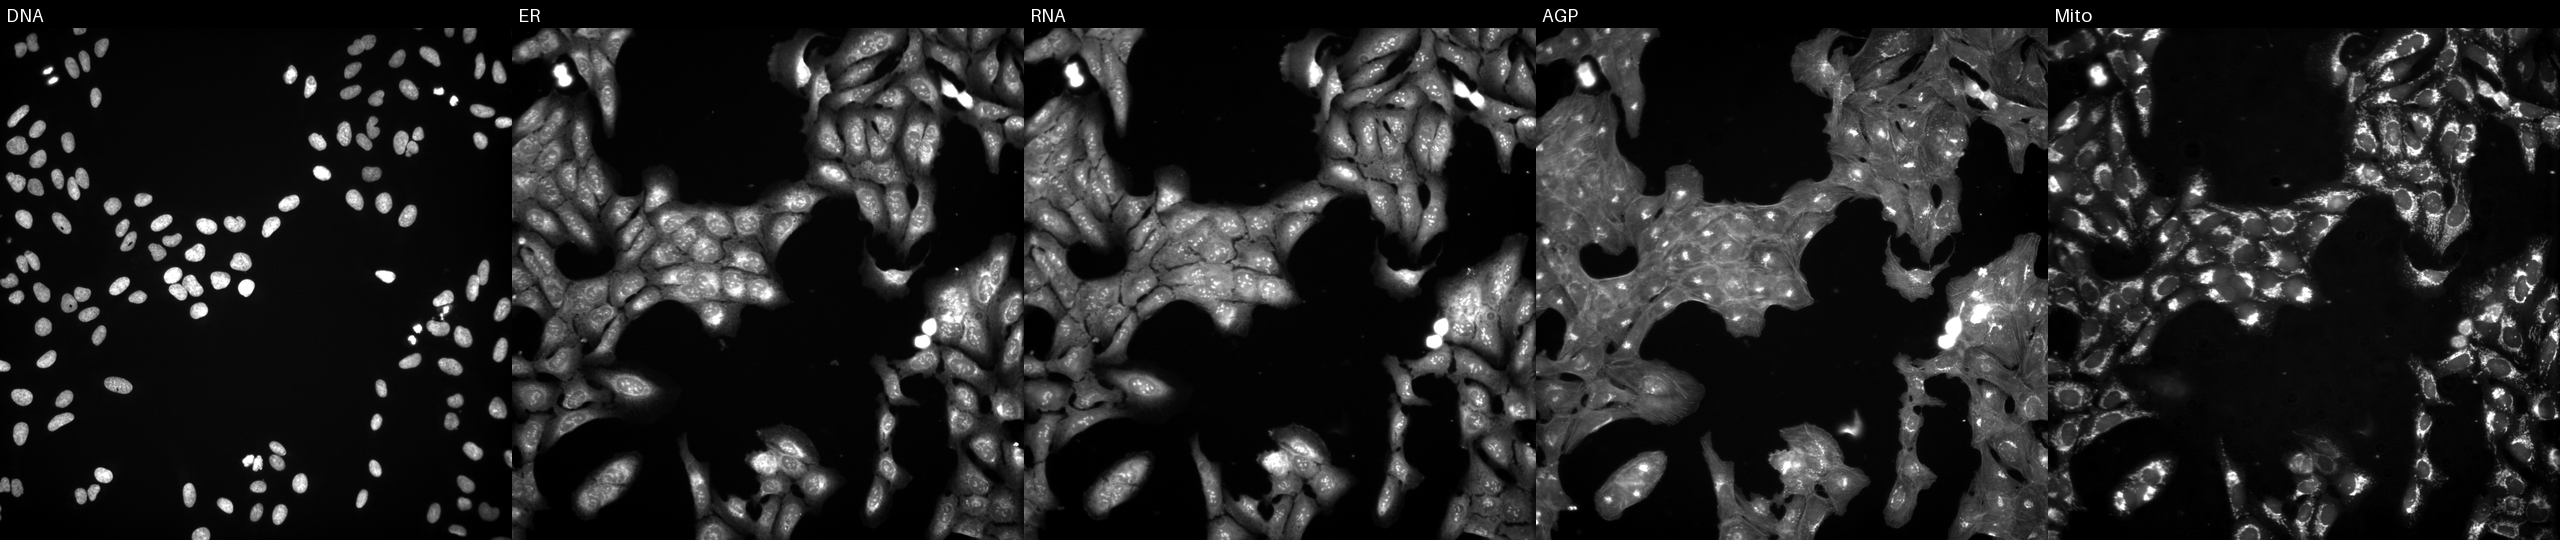
JUMP Cell Painting — COMPOUND plate. U2OS cells perturbed with a small-molecule compound (InChIKey UBUFPUJTIFHPPG-UHFFFAOYSA-N) [SMILES: O=S(=O)(N=c1[nH]c(-c2ccccc2)cs1)c1ccc(Cl)cc1]. The five panels, left to right, show DNA (nuclei); ER (endoplasmic reticulum); RNA (nucleoli and cytoplasmic RNA); AGP (actin cytoskeleton, Golgi, and plasma membrane); Mito (mitochondria). Source 3, plate BR5867b3, well K03.